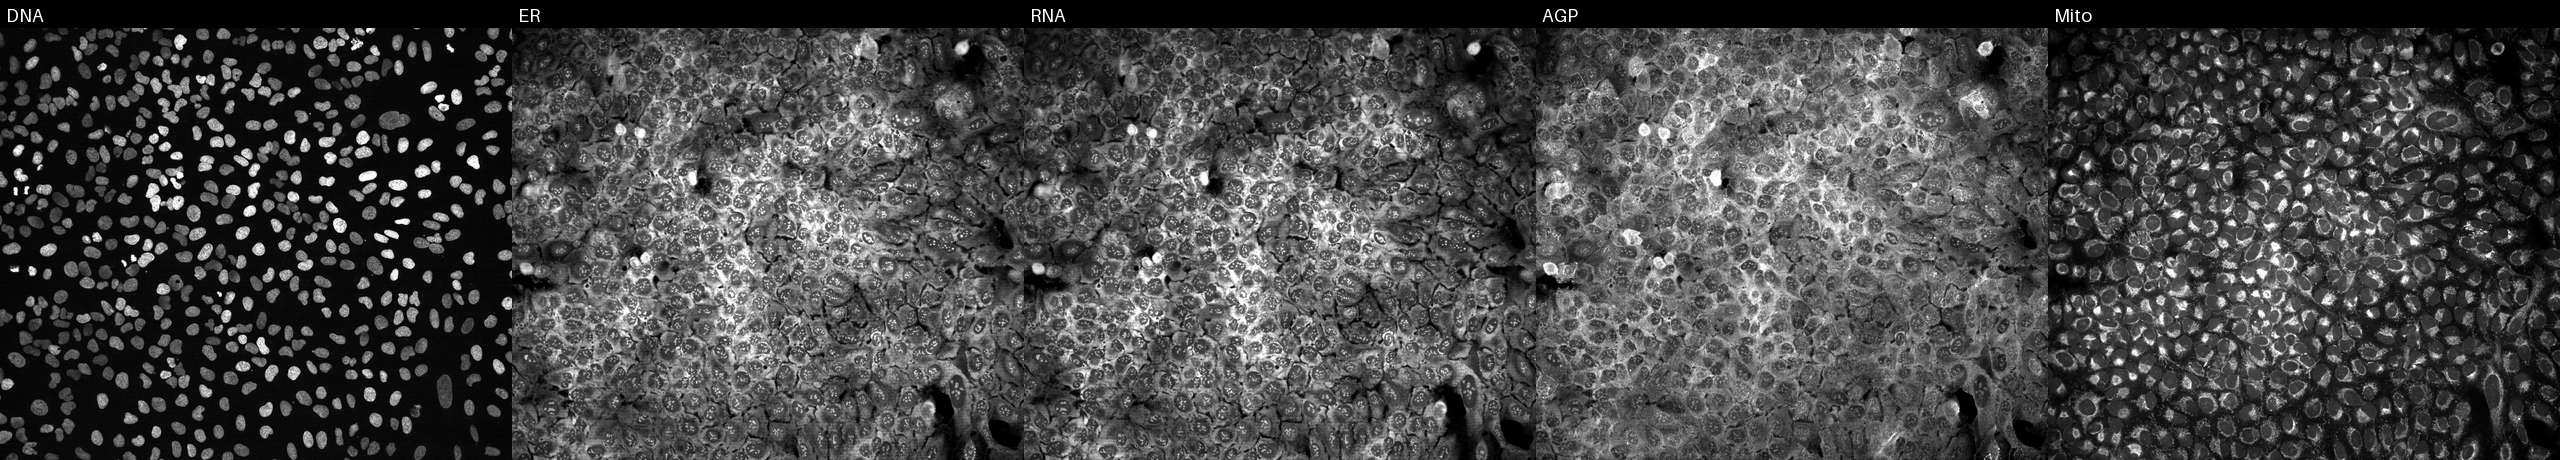
High-content fluorescence microscopy (Cell Painting). Cell line: U2OS. Perturbation: following CRISPR knockout of MGMT. Panels show, left to right, DNA, ER, RNA, AGP, and Mito. Source 13, plate CP-CC9-R3-01, well N13.